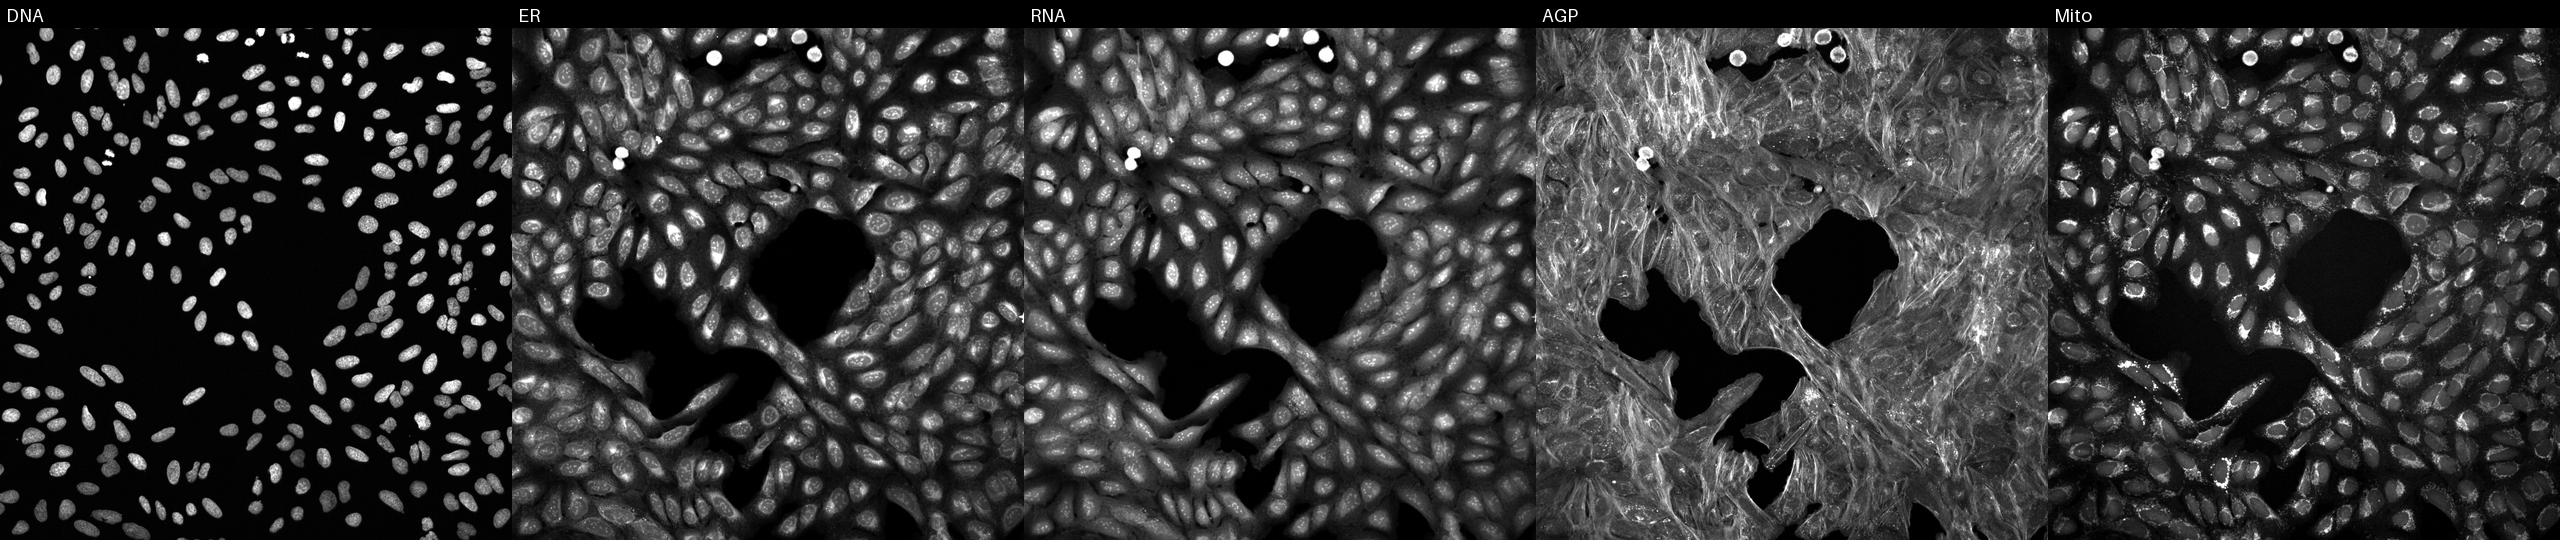
U2OS cells, Cell Painting assay, perturbed with a small-molecule compound (InChIKey IXRFZBVRHAKNCZ-UHFFFAOYSA-N). The five panels, left to right, show DNA (nuclei); ER (endoplasmic reticulum); RNA (nucleoli and cytoplasmic RNA); AGP (actin cytoskeleton, Golgi, and plasma membrane); Mito (mitochondria). Each panel is percentile-stretched 16-bit fluorescence.